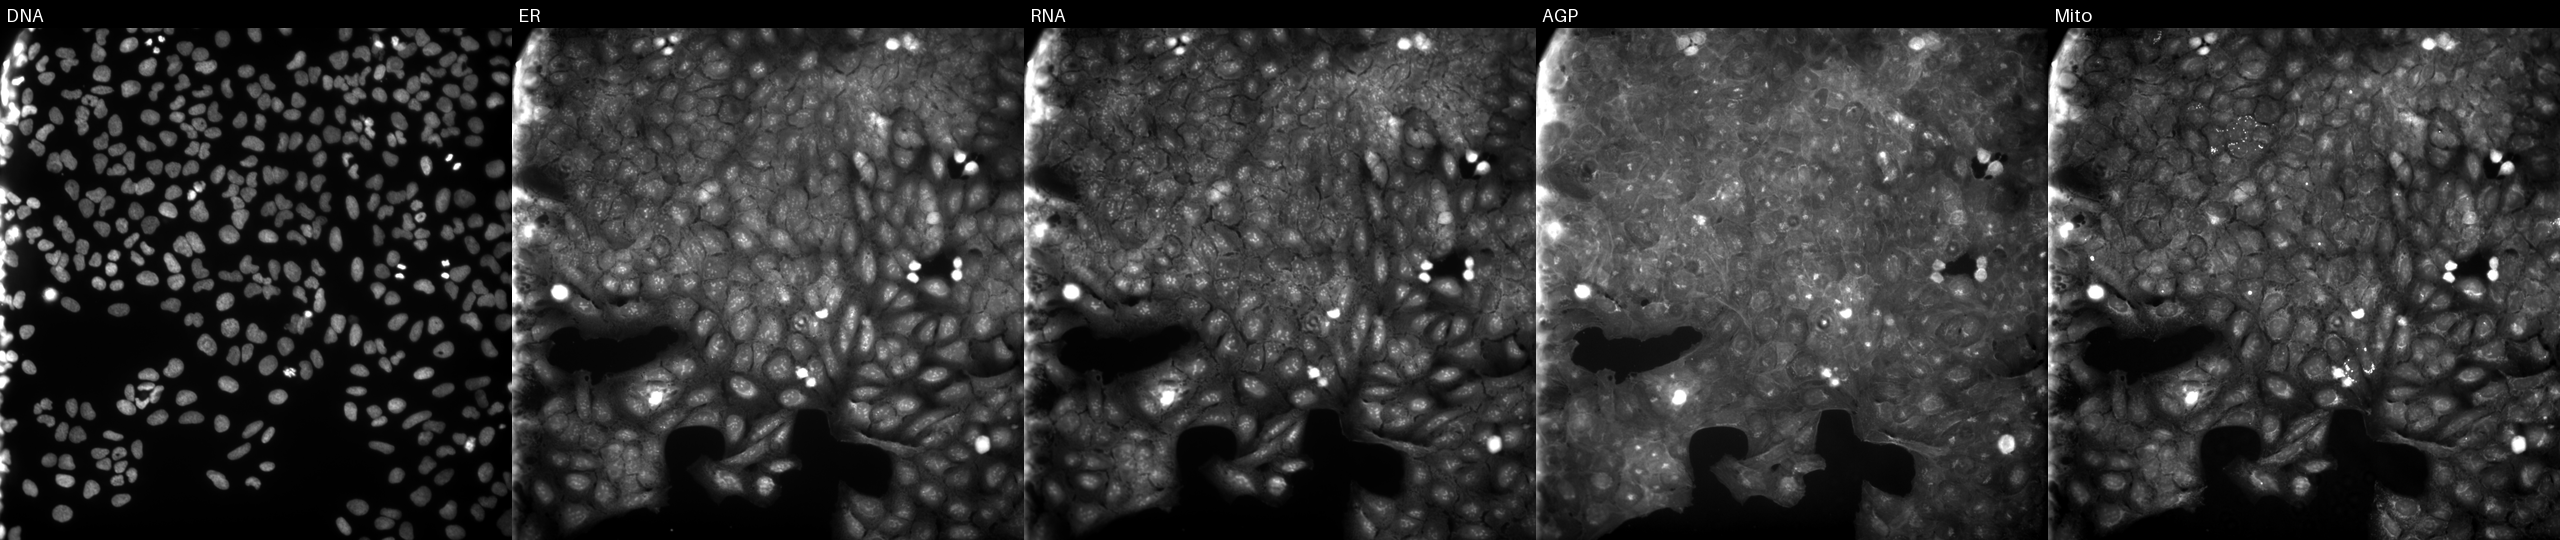
Channels (left→right): Hoechst 33342, concanavalin A, SYTO 14, phalloidin and WGA, MitoTracker. U2OS osteosarcoma cells perturbed with a small-molecule compound [SMILES: Cc1cc([N+](=O)[O-])ccc1-c1cc2ccccc2oc1=O] (JUMP id JCP2022_062676). Cell Painting assay, JUMP-CP dataset.